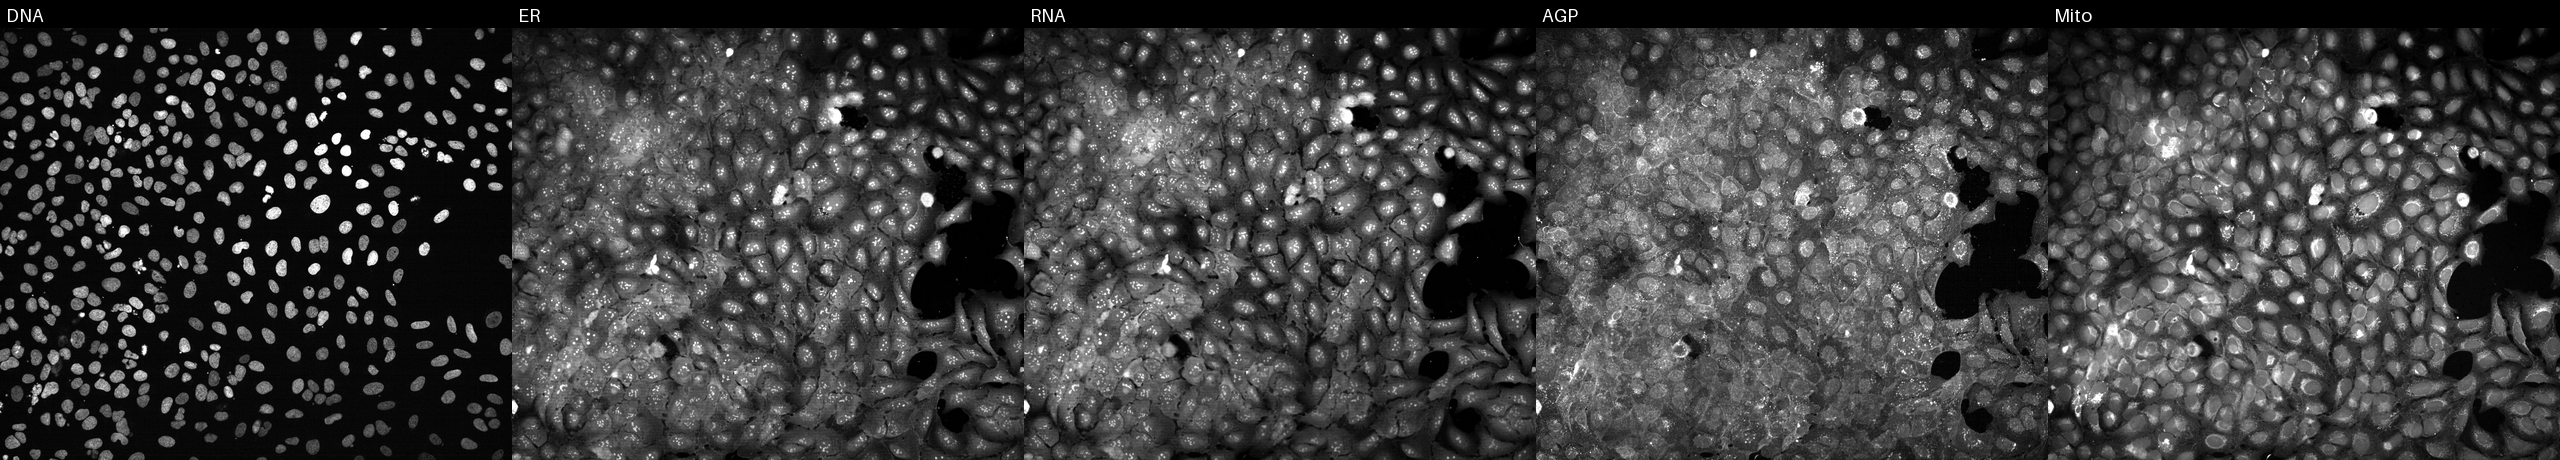
This image strip shows the five Cell Painting channels for a single field of U2OS cells CRISPR-edited to disrupt NECTIN4 (JUMP id JCP2022_804502). The five panels, left to right, show DNA (nuclei); ER (endoplasmic reticulum); RNA (nucleoli and cytoplasmic RNA); AGP (actin cytoskeleton, Golgi, and plasma membrane); Mito (mitochondria). Source 13, plate CP-CC9-R1-01, well O09.